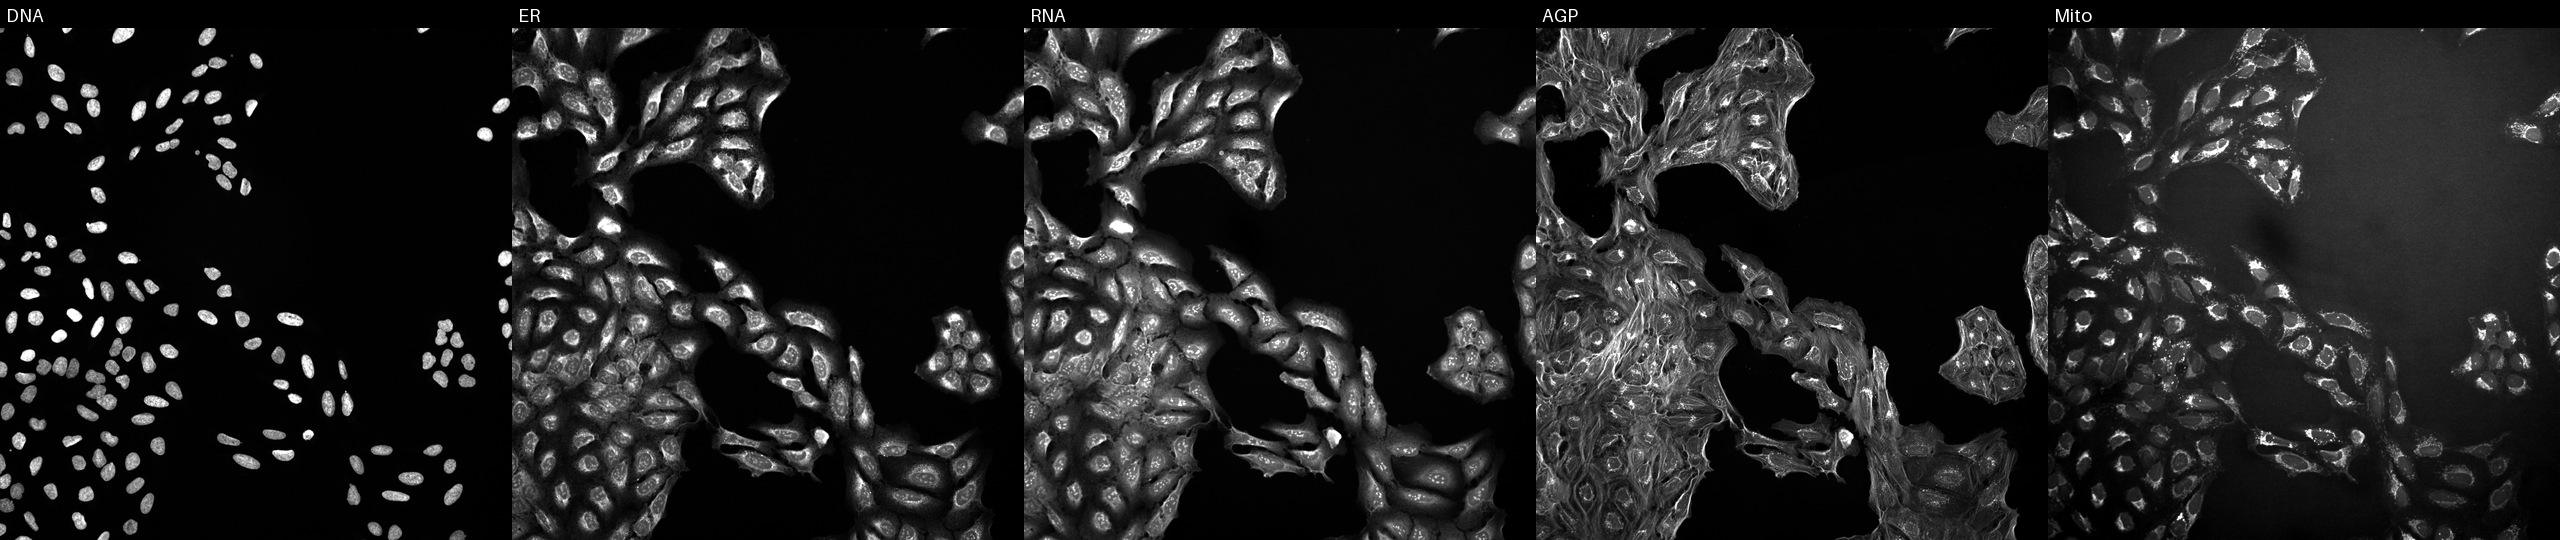
Five-channel Cell Painting image of U2OS cells in an empty control well (no perturbation) (JUMP id JCP2022_999999). From left to right: DNA (nuclei); ER (endoplasmic reticulum); RNA (nucleoli and cytoplasmic RNA); AGP (actin cytoskeleton, Golgi, and plasma membrane); Mito (mitochondria). Source 10, plate Dest210531-152324, well D06.